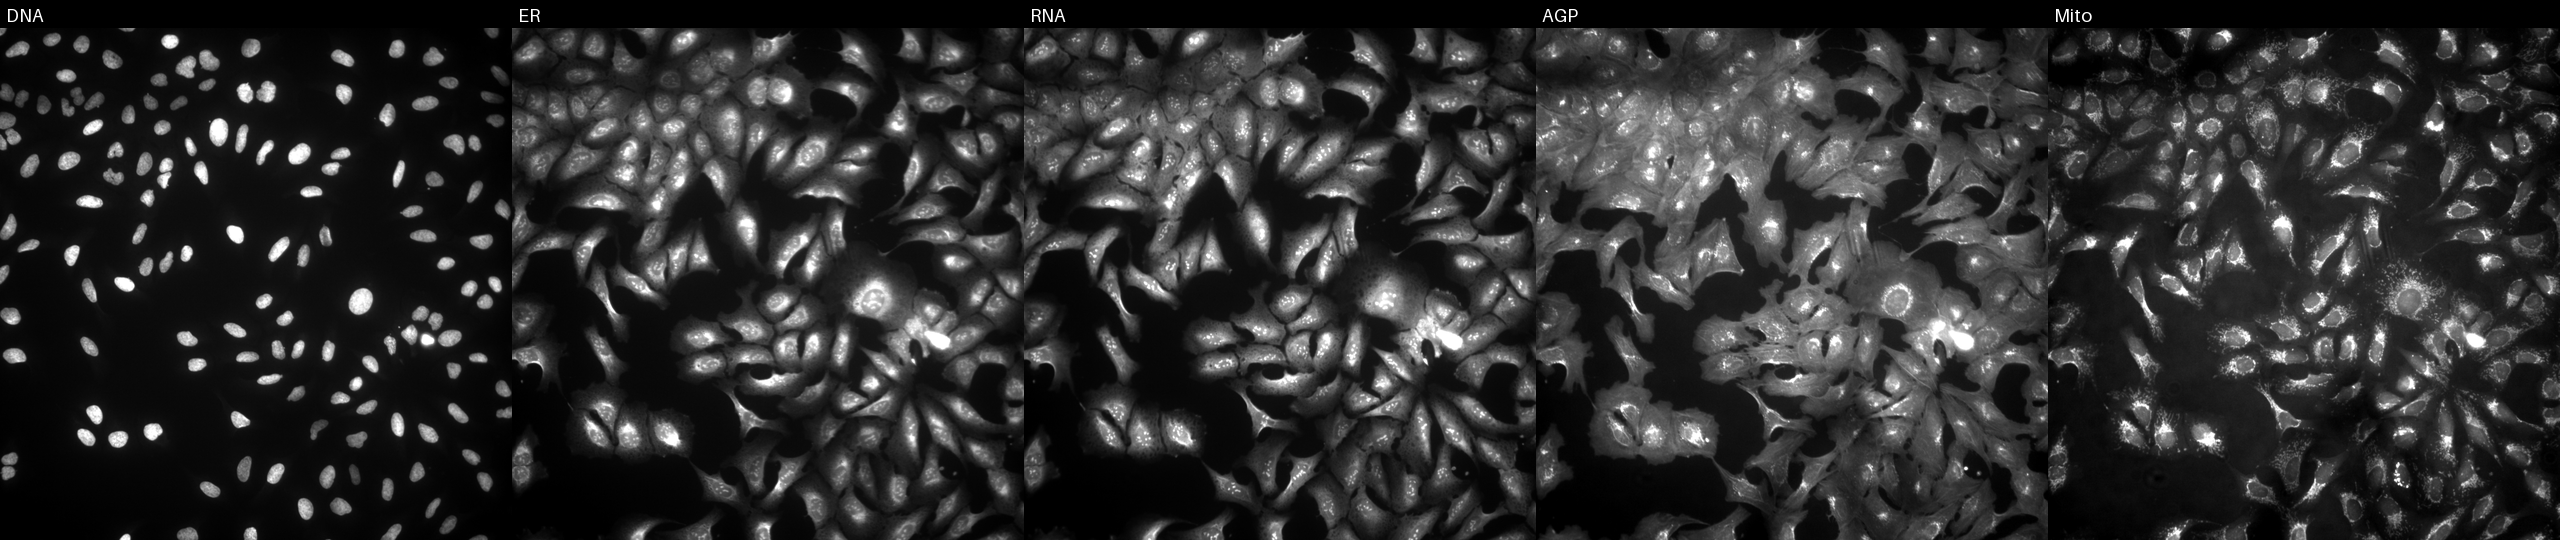
This image strip shows the five Cell Painting channels for a single field of U2OS cells with CRY2 overexpressed (ORF). From left to right: DNA, ER, RNA, AGP, and Mito. Source 4, plate BR00123506, well H19.